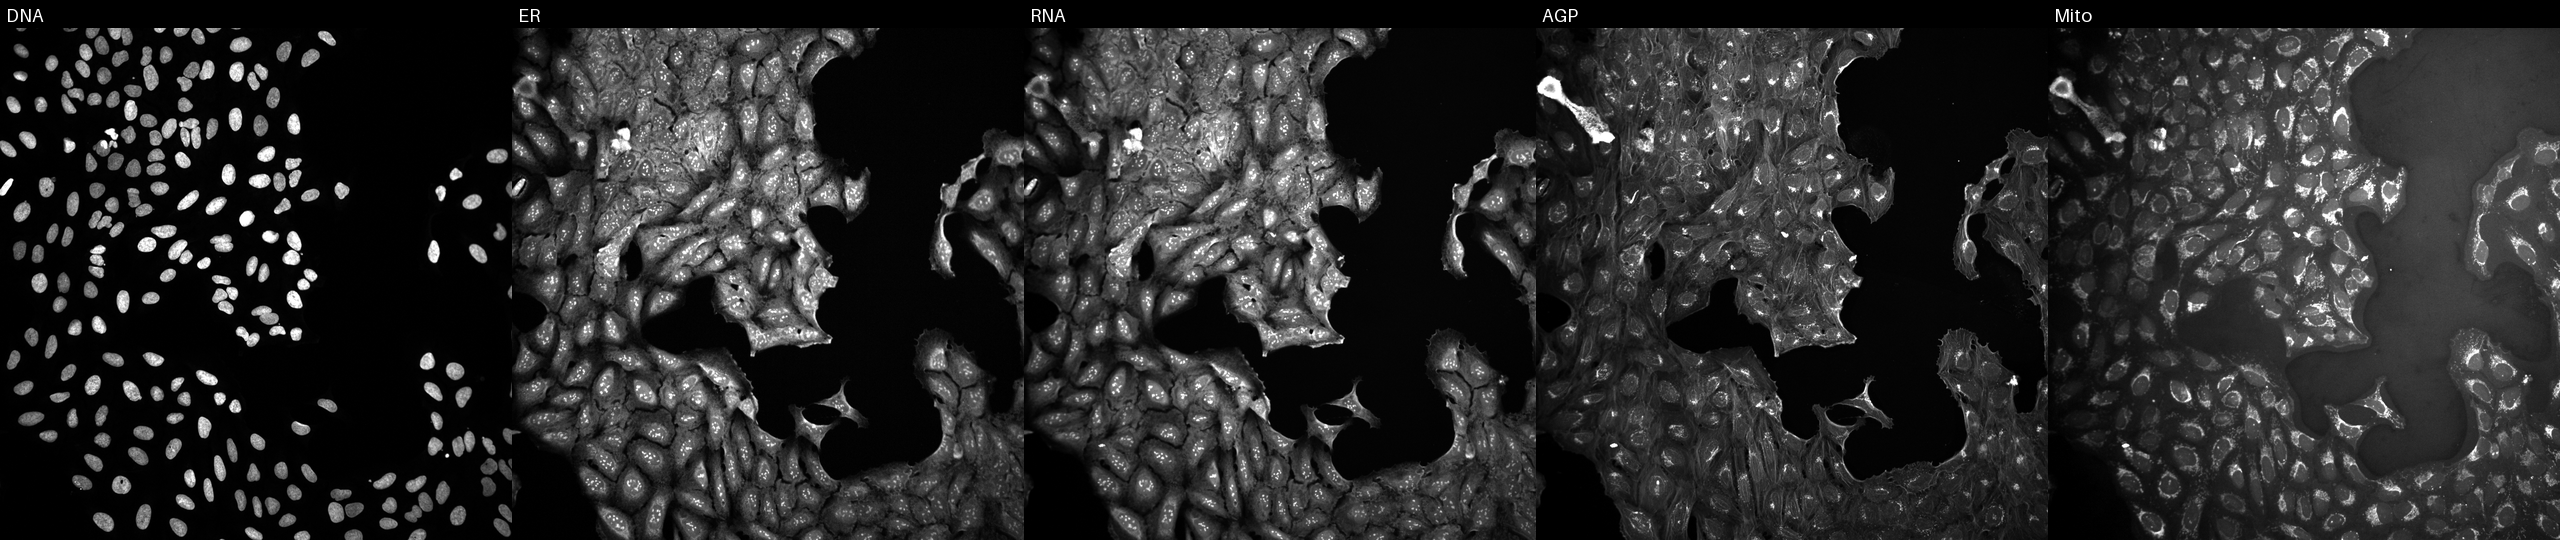
Five-channel Cell Painting image of U2OS cells treated with a small-molecule compound (InChIKey RQCMIOFKYXDMGQ-UHFFFAOYSA-N) (JUMP id JCP2022_079999). The five panels, left to right, show DNA, ER, RNA, AGP, and Mito.